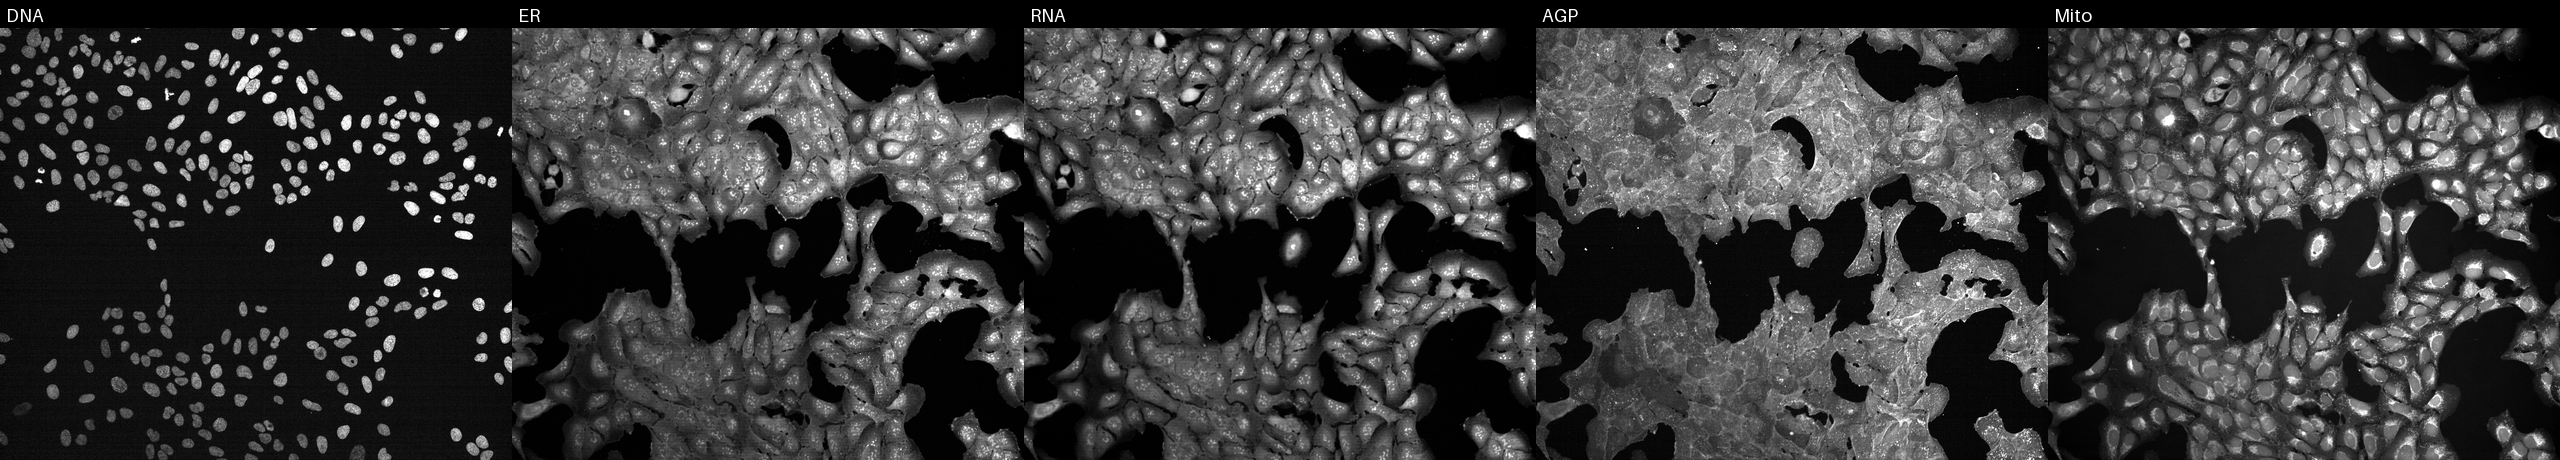
High-content fluorescence microscopy (Cell Painting). Cell line: U2OS. Perturbation: treated with DMSO vehicle only (negative control). Channels (left→right): Hoechst 33342, concanavalin A, SYTO 14, phalloidin and WGA, MitoTracker. Source 7, plate CP2-SC1-25, well D03.